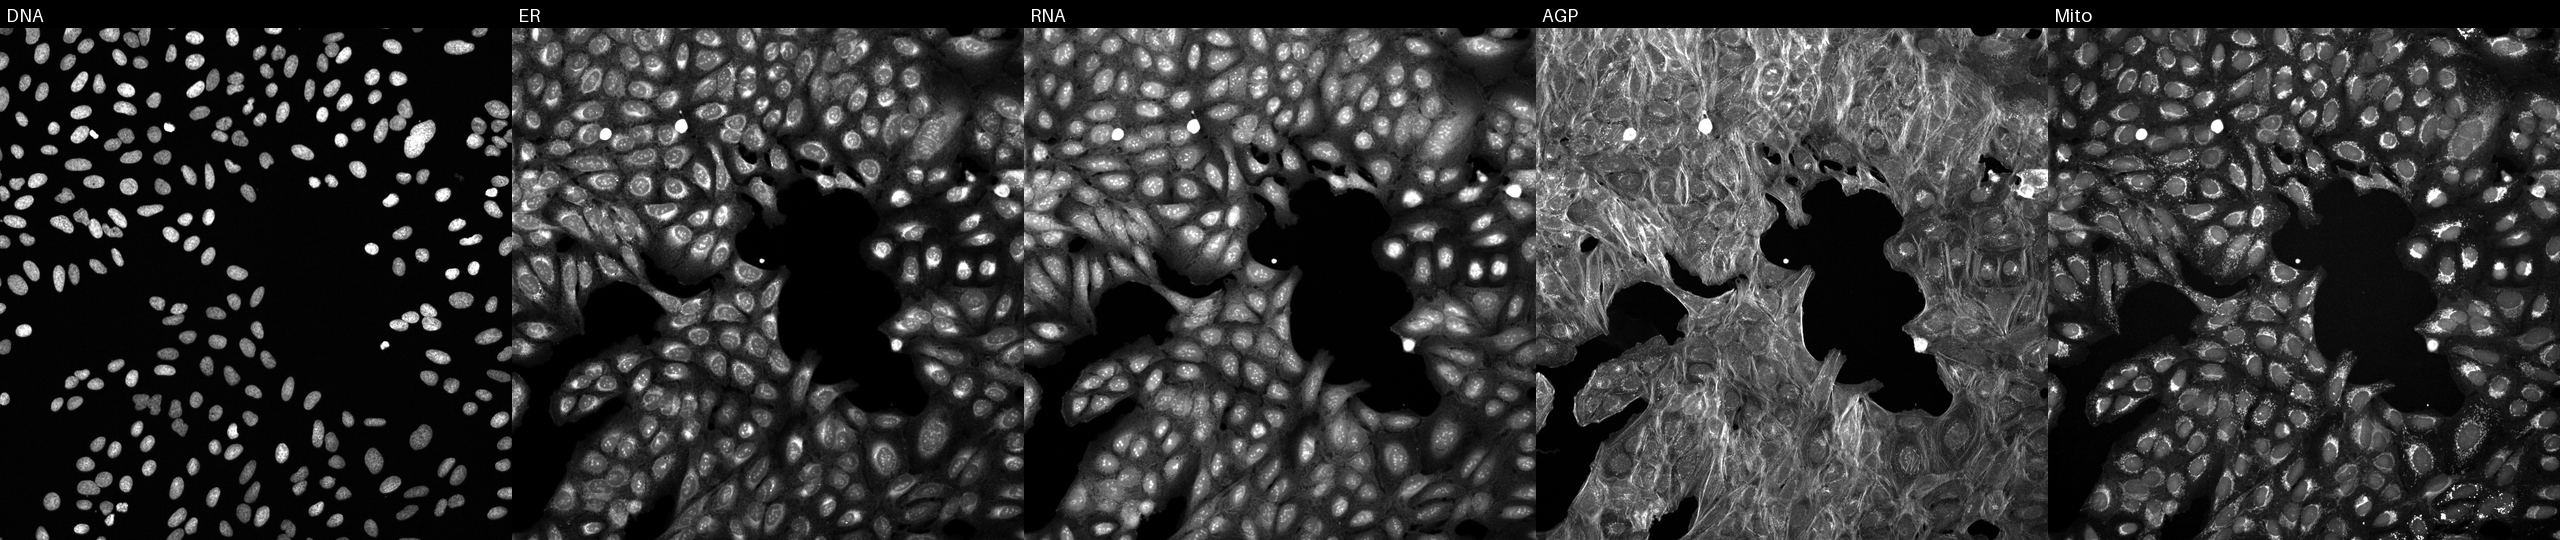
High-content fluorescence microscopy (Cell Painting). Cell line: U2OS. Perturbation: treated with a small-molecule compound (JUMP id JCP2022_032357). Panels show, left to right, DNA (nuclei); ER (endoplasmic reticulum); RNA (nucleoli and cytoplasmic RNA); AGP (actin cytoskeleton, Golgi, and plasma membrane); Mito (mitochondria).